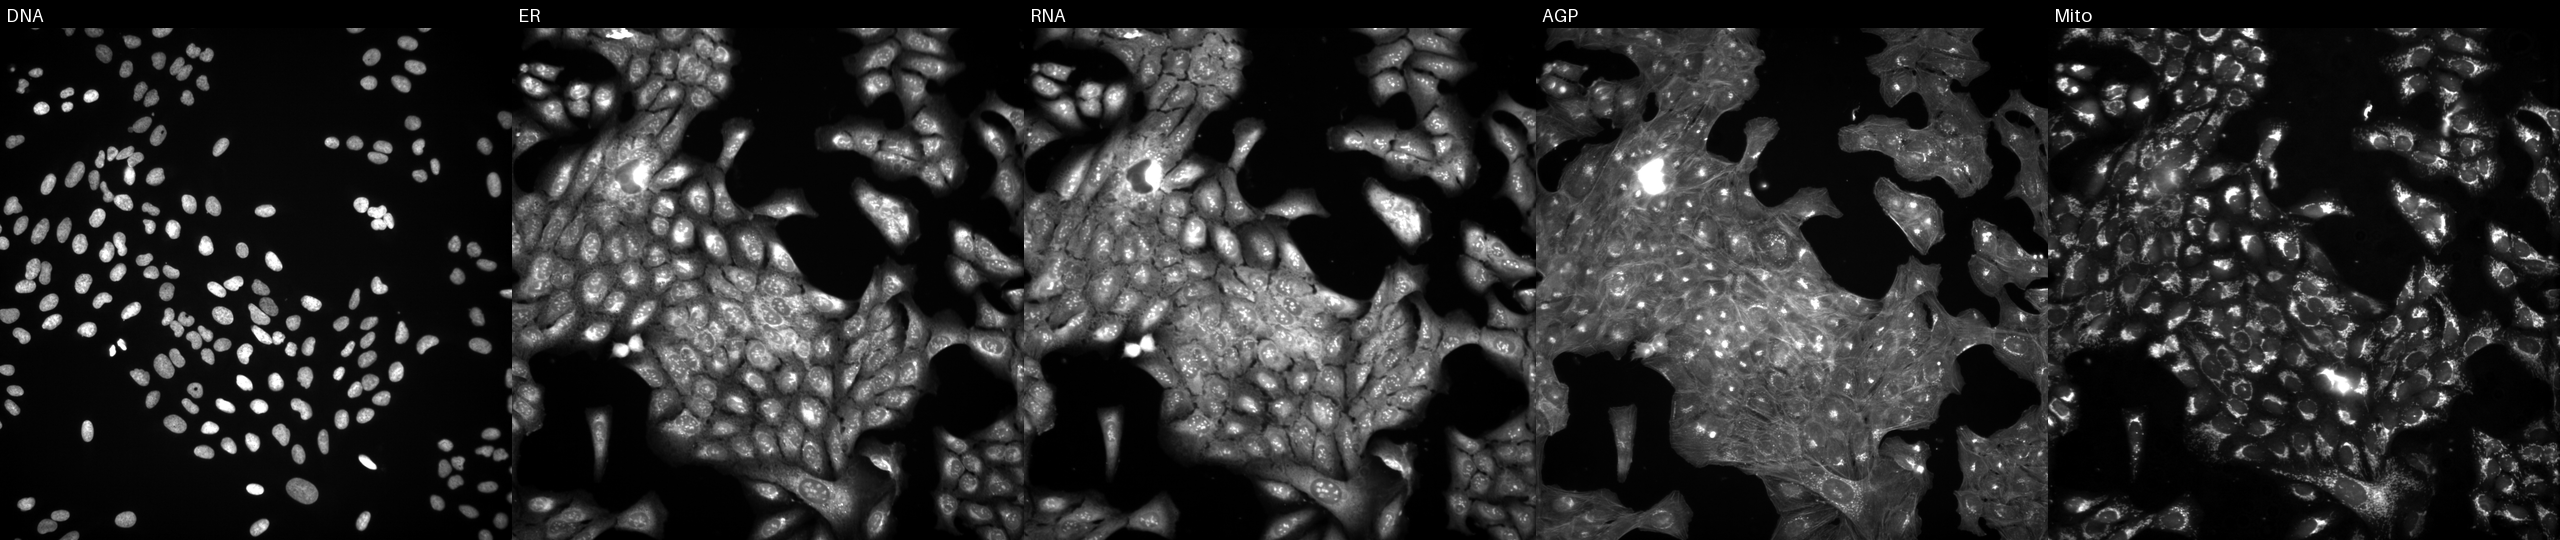
The five panels, left to right, show Hoechst 33342, concanavalin A, SYTO 14, phalloidin and WGA, MitoTracker. U2OS osteosarcoma cells exposed to DMSO alone as a negative control (JUMP id JCP2022_033924). Cell Painting assay, JUMP-CP dataset. Source 3, plate BR5867b3, well L02.